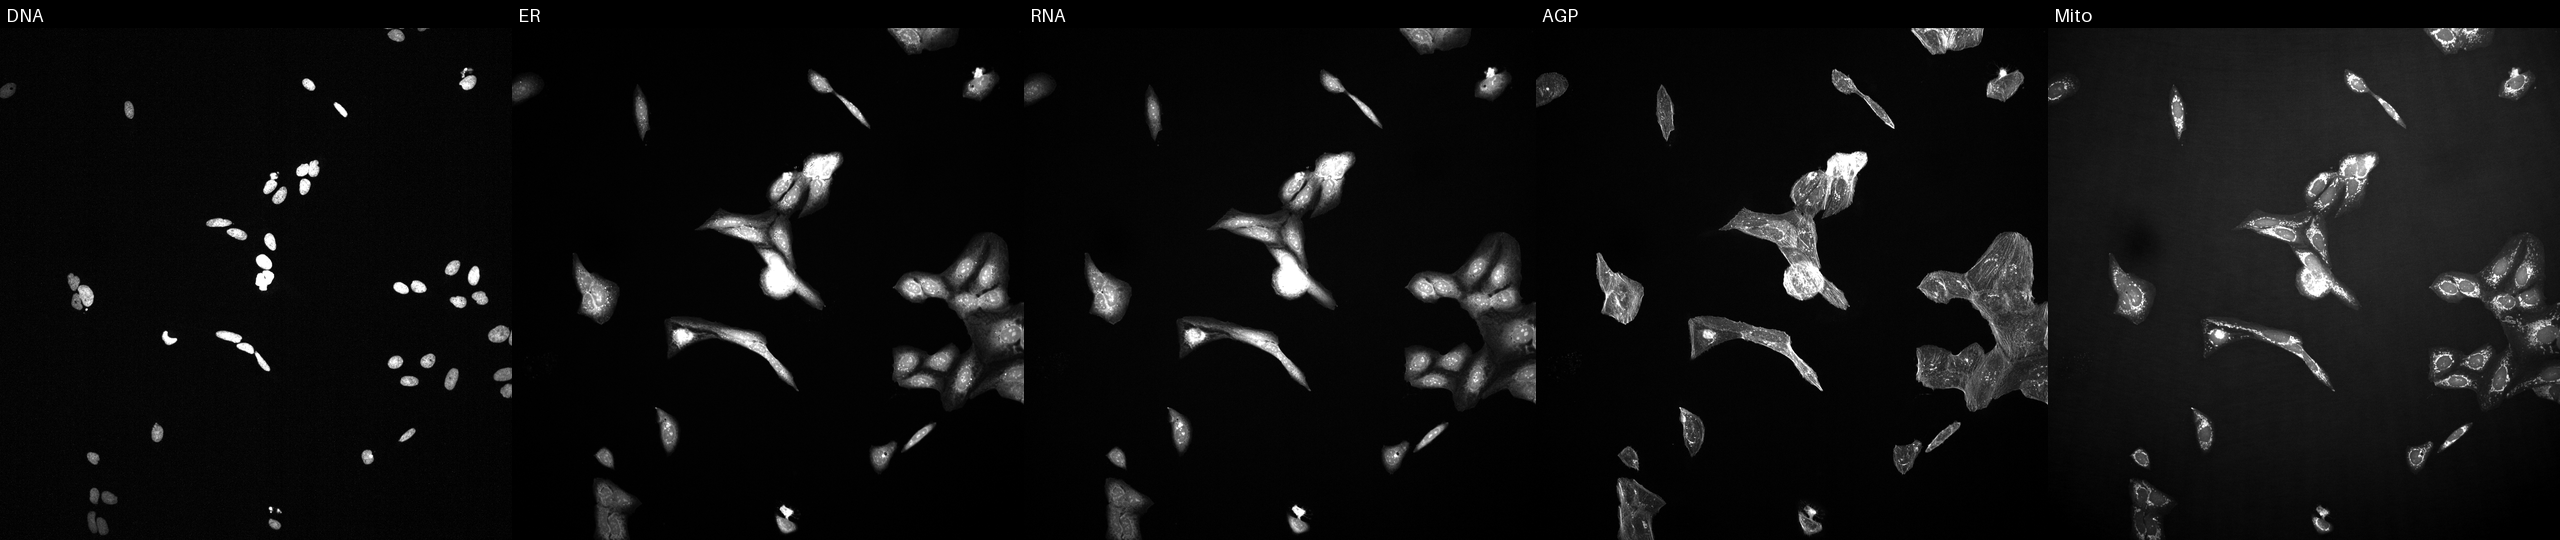
High-content fluorescence microscopy (Cell Painting). Cell line: U2OS. Perturbation: exposed to a small-molecule compound (InChIKey NVRXTLZYXZNATH-UHFFFAOYSA-N) (JUMP id JCP2022_061654). The five panels, left to right, show DNA, ER, RNA, AGP, and Mito.